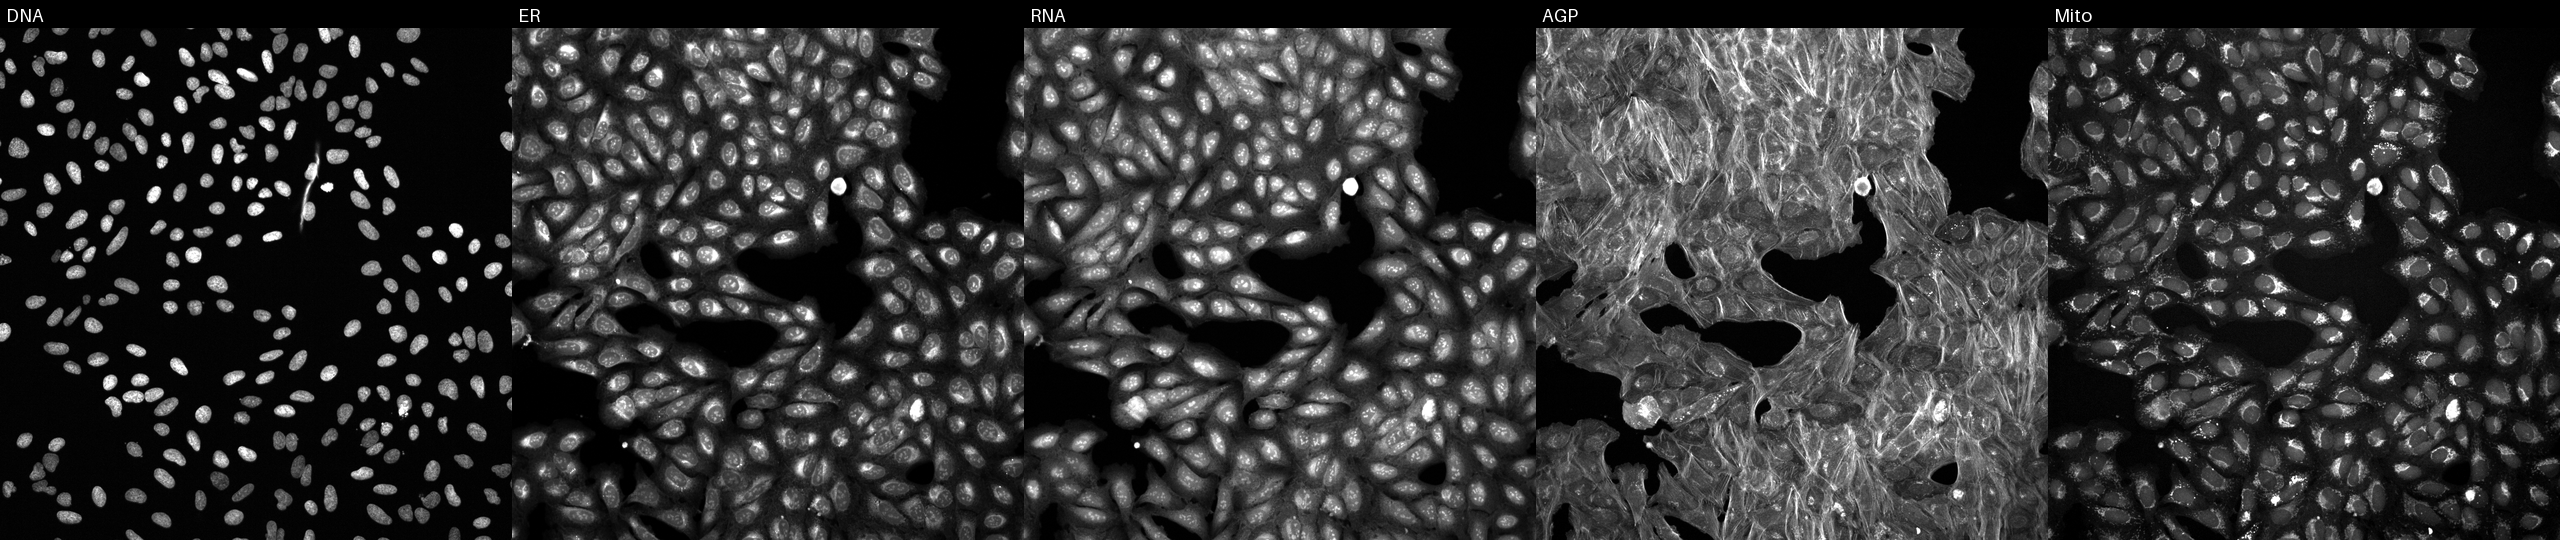
JUMP Cell Painting — TARGET2 plate. U2OS cells perturbed with a small-molecule compound (InChIKey ICDMLAQPOAVWNH-UHFFFAOYSA-N) (JUMP id JCP2022_034137). Panels show, left to right, DNA (nuclei); ER (endoplasmic reticulum); RNA (nucleoli and cytoplasmic RNA); AGP (actin cytoskeleton, Golgi, and plasma membrane); Mito (mitochondria). Source 6, plate 110000293081, well P04.